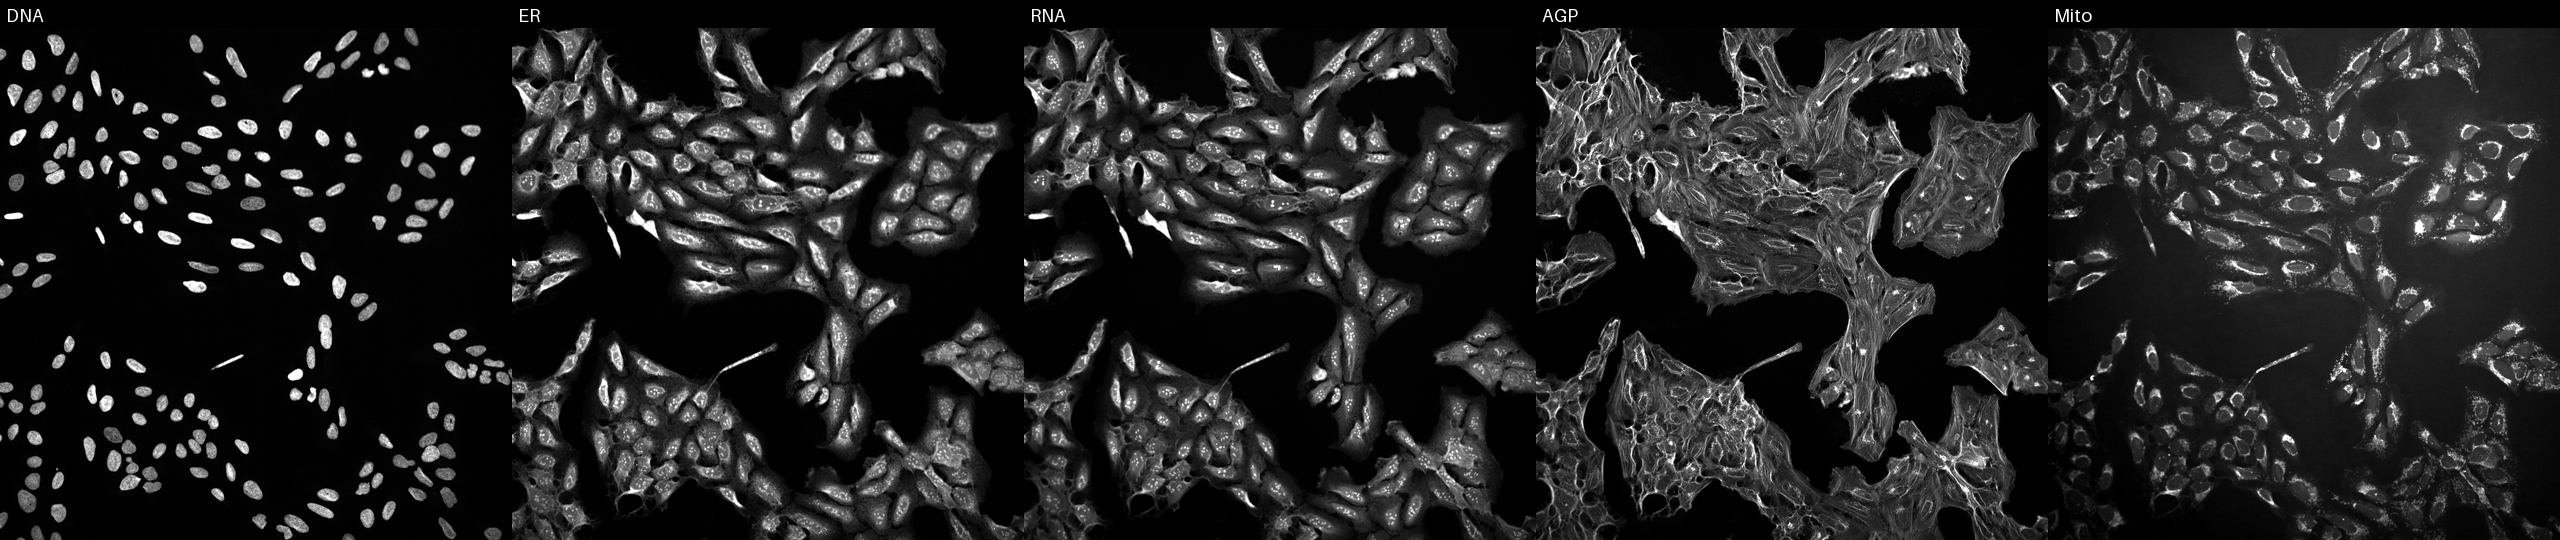
This image strip shows the five Cell Painting channels for a single field of U2OS cells exposed to DMSO alone as a negative control. The five panels, left to right, show DNA (nuclei); ER (endoplasmic reticulum); RNA (nucleoli and cytoplasmic RNA); AGP (actin cytoskeleton, Golgi, and plasma membrane); Mito (mitochondria).